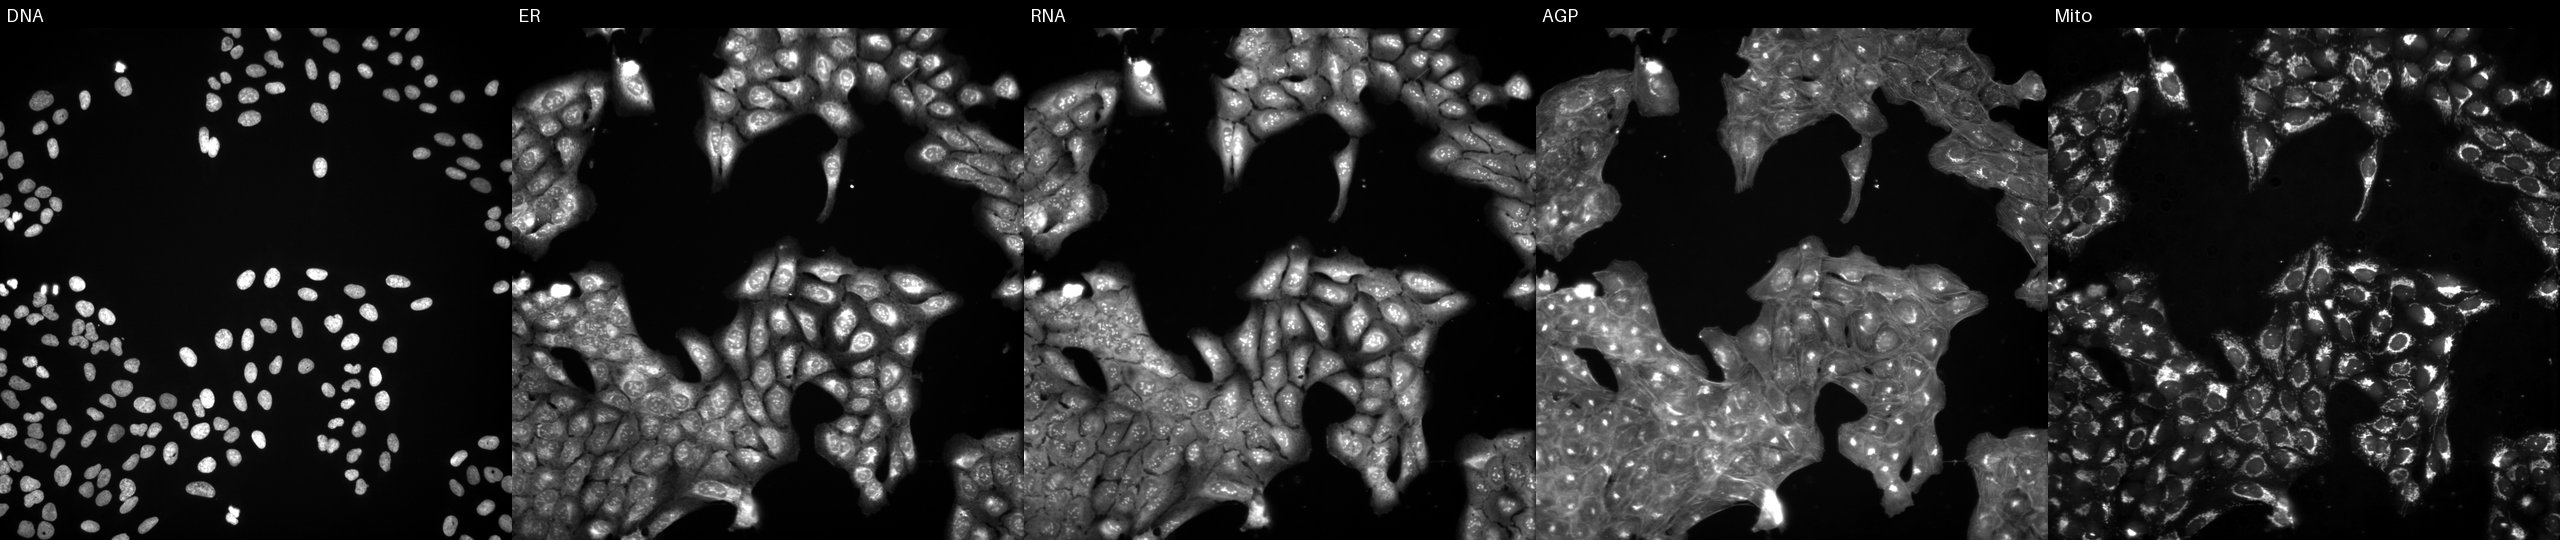
Five-channel Cell Painting image of U2OS cells treated with a small-molecule compound. The five panels, left to right, show DNA (nuclei); ER (endoplasmic reticulum); RNA (nucleoli and cytoplasmic RNA); AGP (actin cytoskeleton, Golgi, and plasma membrane); Mito (mitochondria).